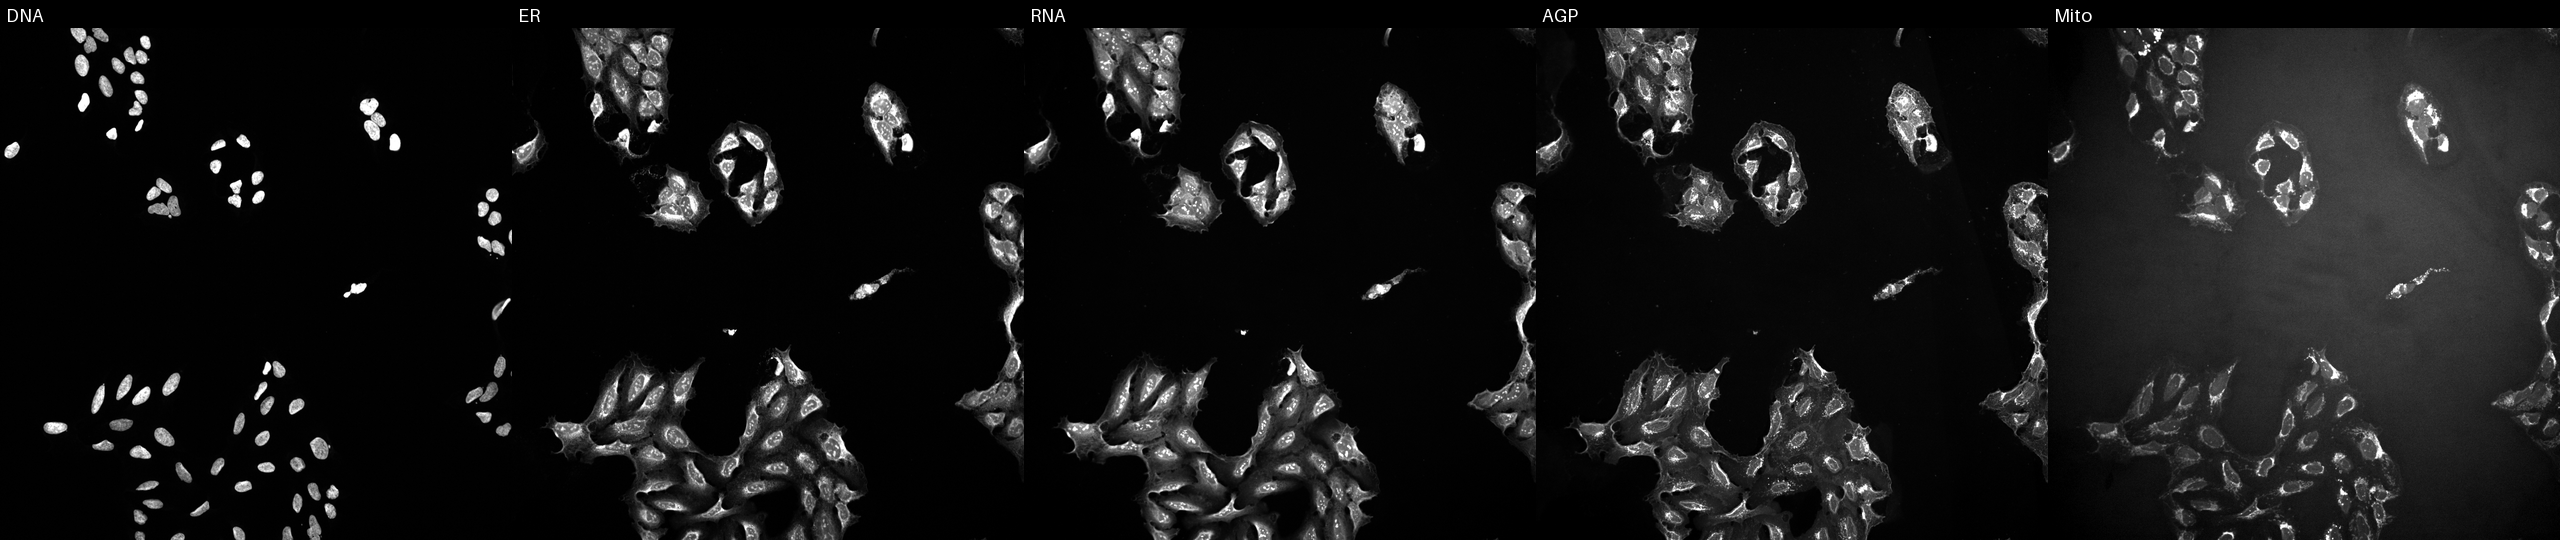
JUMP Cell Painting — TARGET2 plate. U2OS cells treated with a small-molecule compound [SMILES: CCCCCCCCO] (JUMP id JCP2022_043547). Panels show, left to right, Hoechst 33342, concanavalin A, SYTO 14, phalloidin and WGA, MitoTracker.